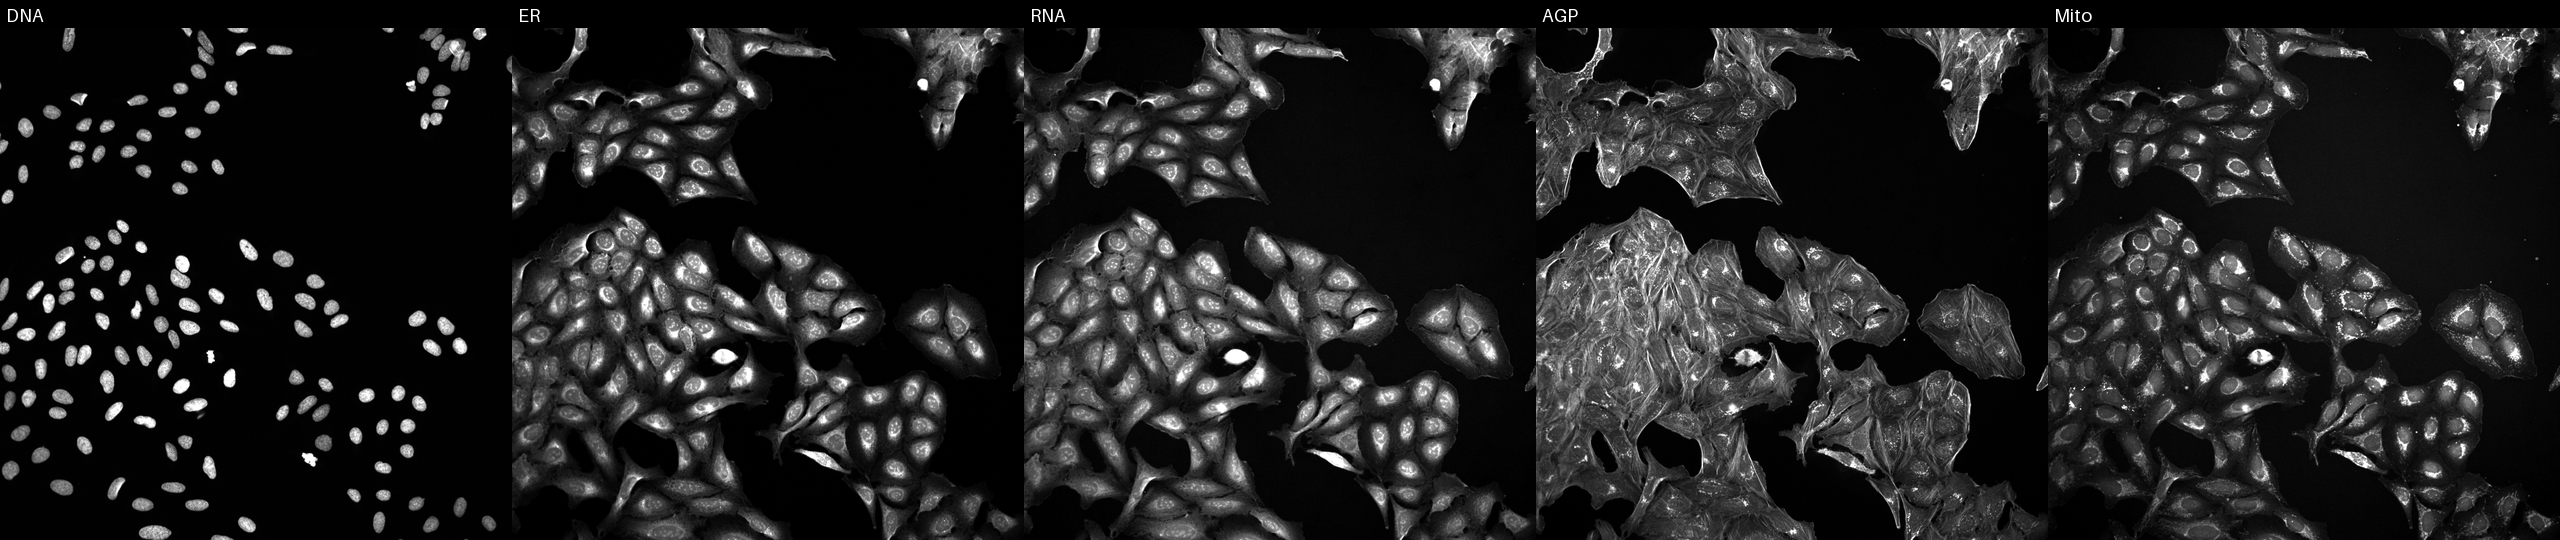
This image strip shows the five Cell Painting channels for a single field of U2OS cells exposed to a small-molecule compound (JUMP id JCP2022_050997). Channels (left→right): DNA, ER, RNA, AGP, and Mito.